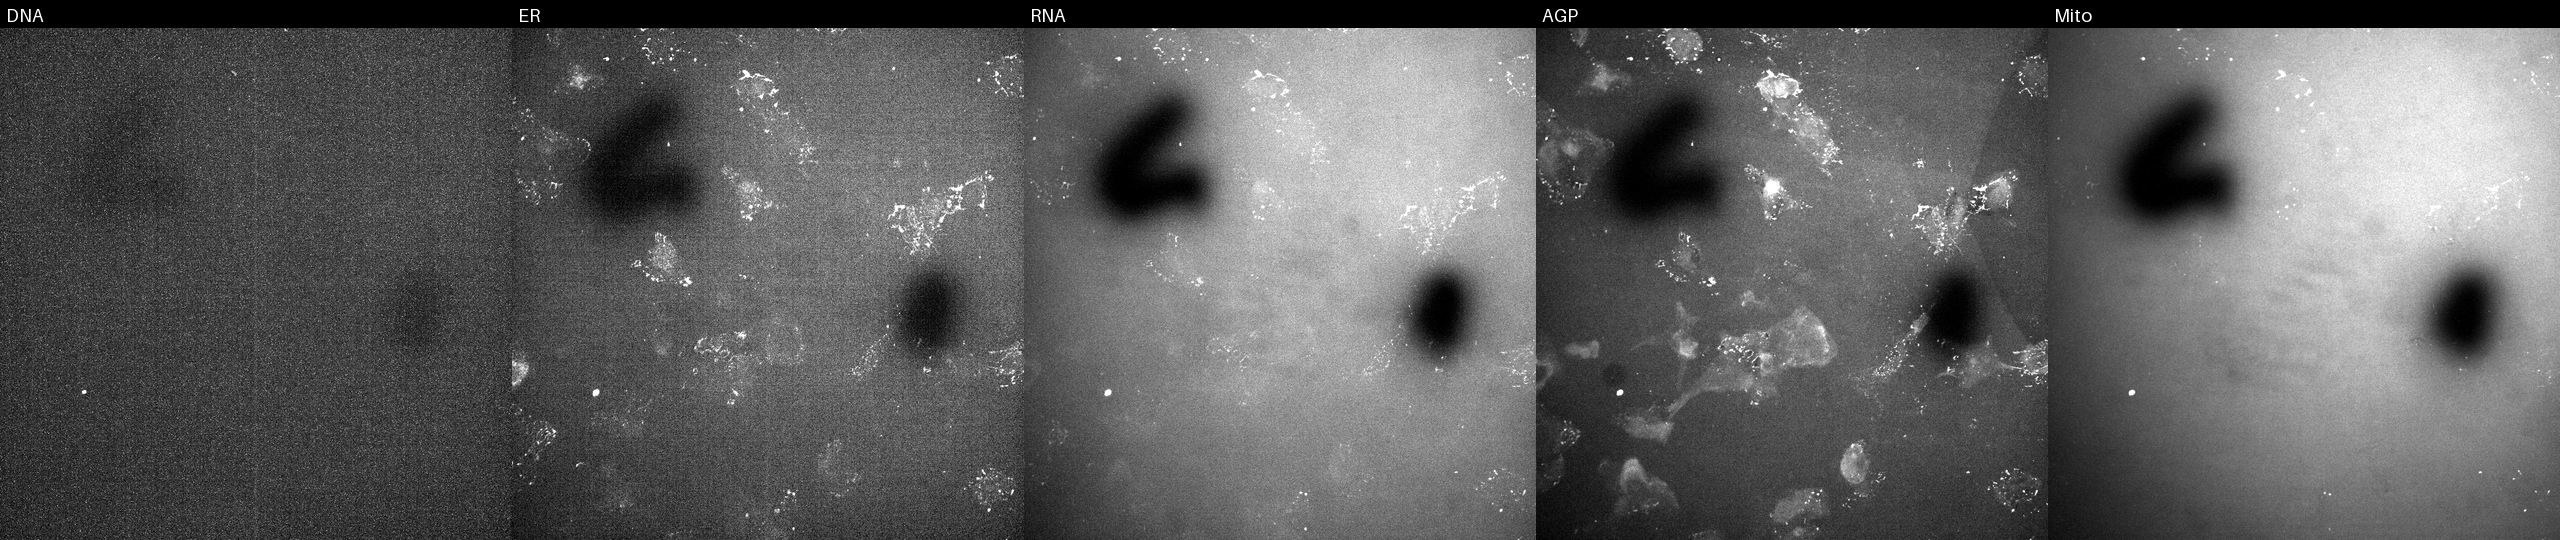
Channels (left→right): Hoechst 33342, concanavalin A, SYTO 14, phalloidin and WGA, MitoTracker. U2OS osteosarcoma cells perturbed with a small-molecule compound (InChIKey PKCYYPHSCUSQDK-UHFFFAOYSA-N) (JUMP id JCP2022_069131). Cell Painting assay, JUMP-CP dataset.